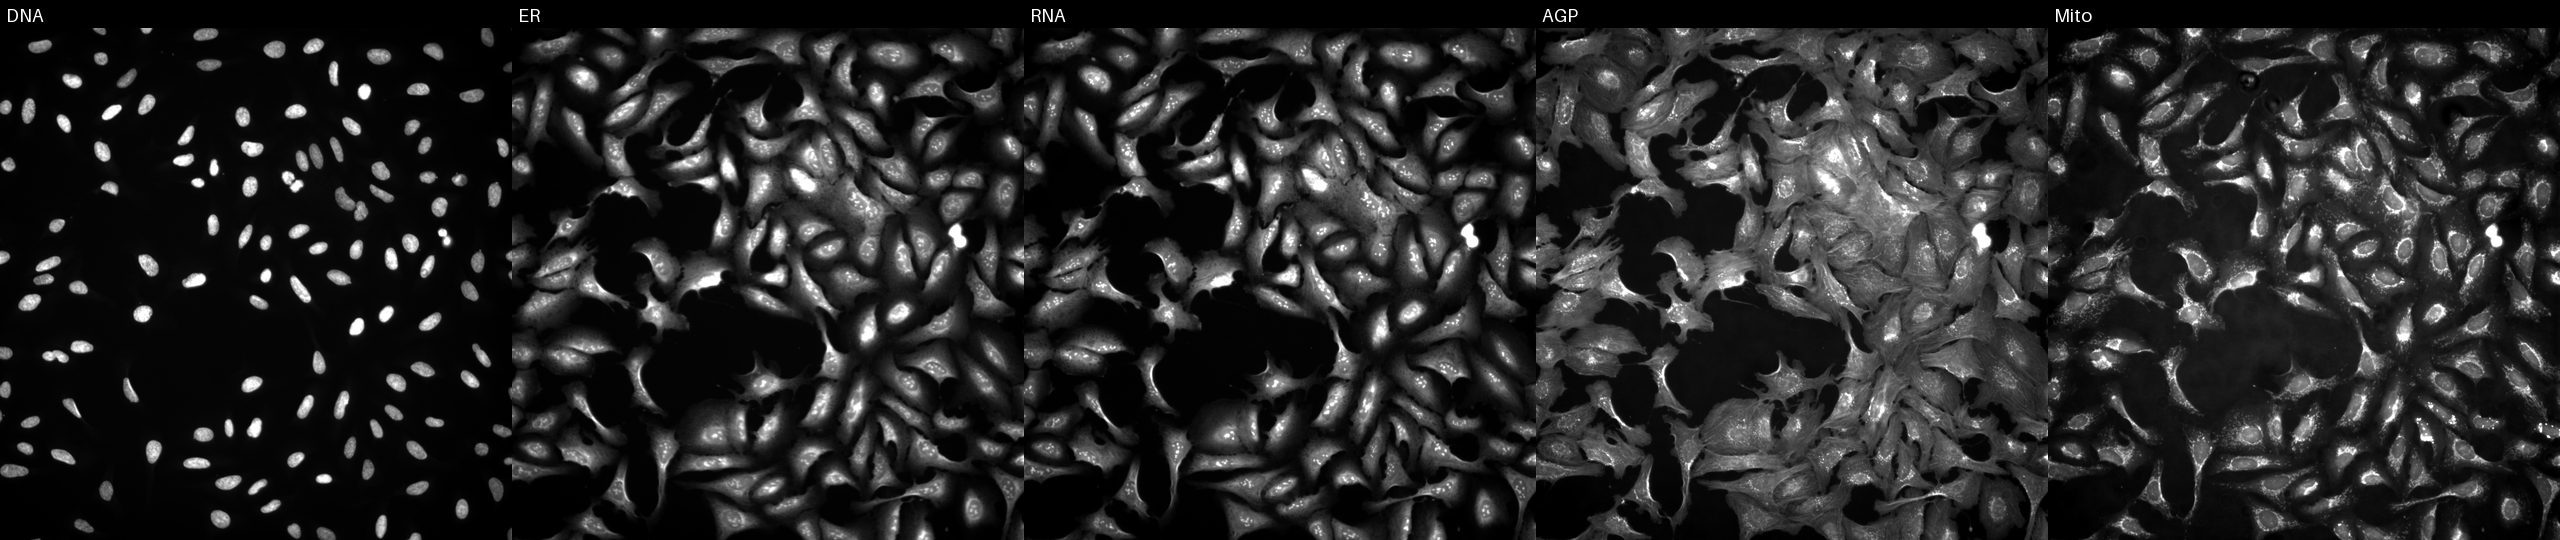
U2OS cells, Cell Painting assay, with DGKE overexpressed (ORF) (JUMP id JCP2022_913056). The five panels, left to right, show DNA, ER, RNA, AGP, and Mito. Each panel is percentile-stretched 16-bit fluorescence. Source 4, plate BR00123945, well L10.